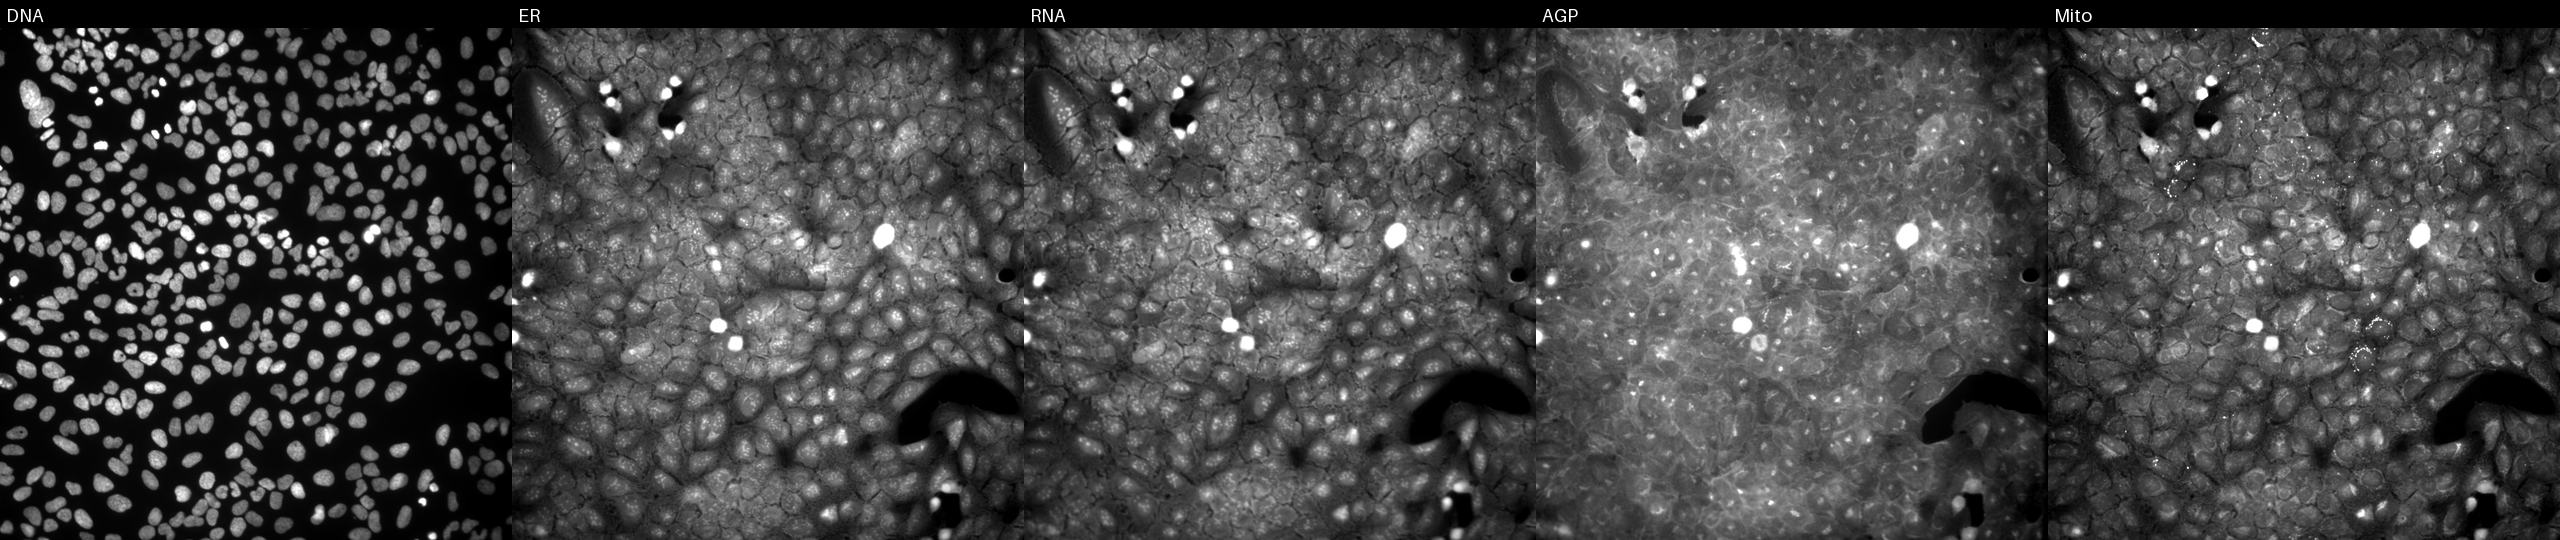
High-content fluorescence microscopy (Cell Painting). Cell line: U2OS. Perturbation: exposed to a small-molecule compound. Channels (left→right): DNA, ER, RNA, AGP, and Mito.